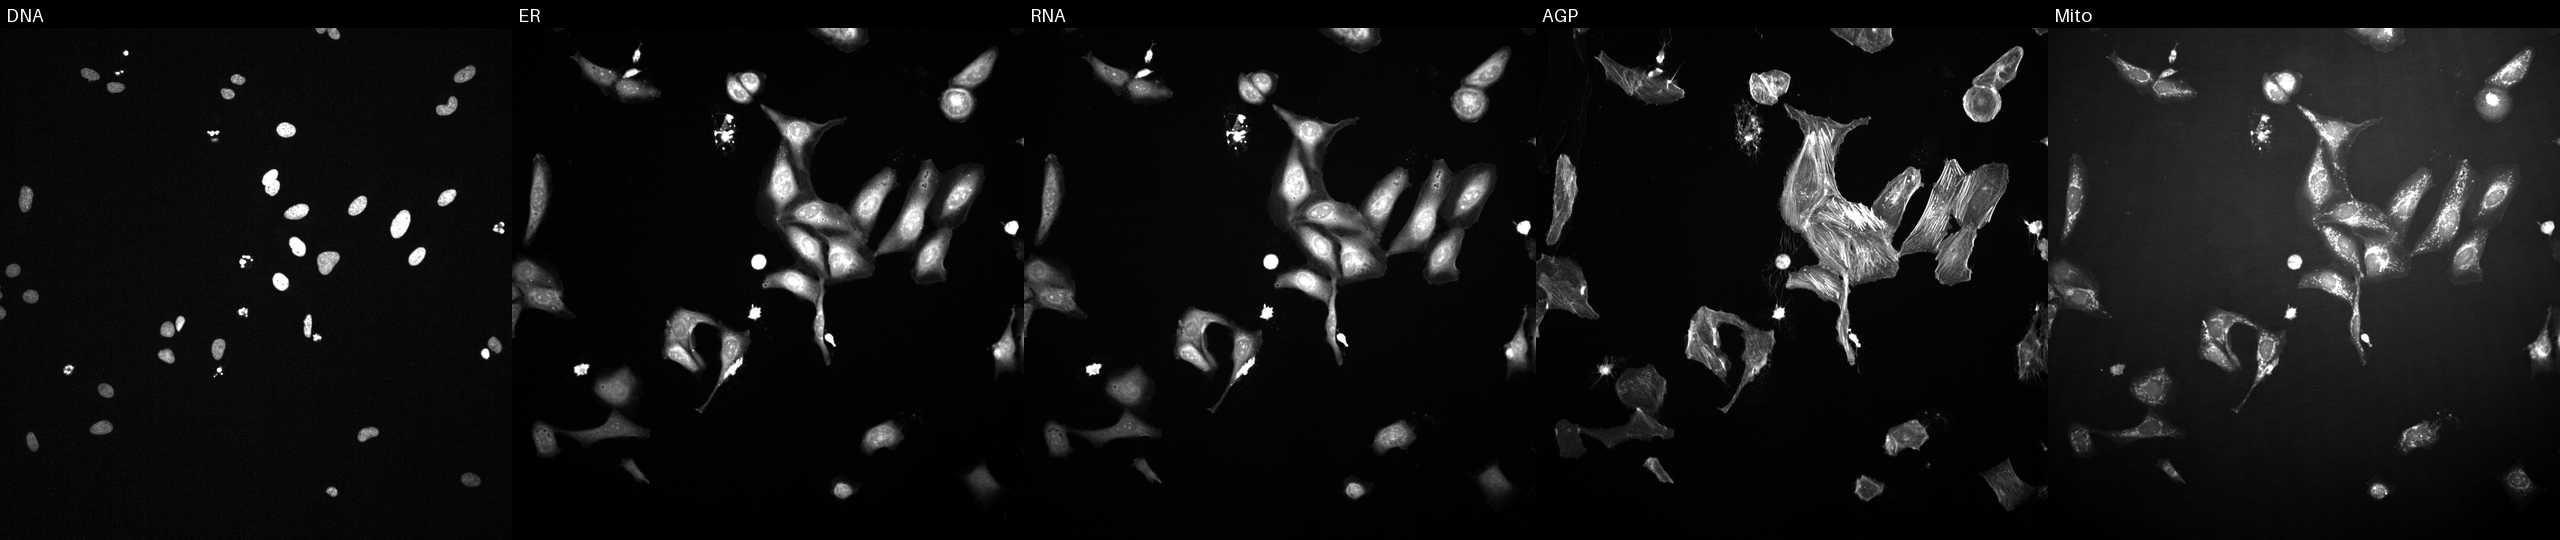
Five-channel Cell Painting image of U2OS cells perturbed with a small-molecule compound (InChIKey AYCPARAPKDAOEN-UHFFFAOYSA-N) (JUMP id JCP2022_004587). Channels (left→right): Hoechst 33342, concanavalin A, SYTO 14, phalloidin and WGA, MitoTracker. Source 2, plate 1053597936, well M11.